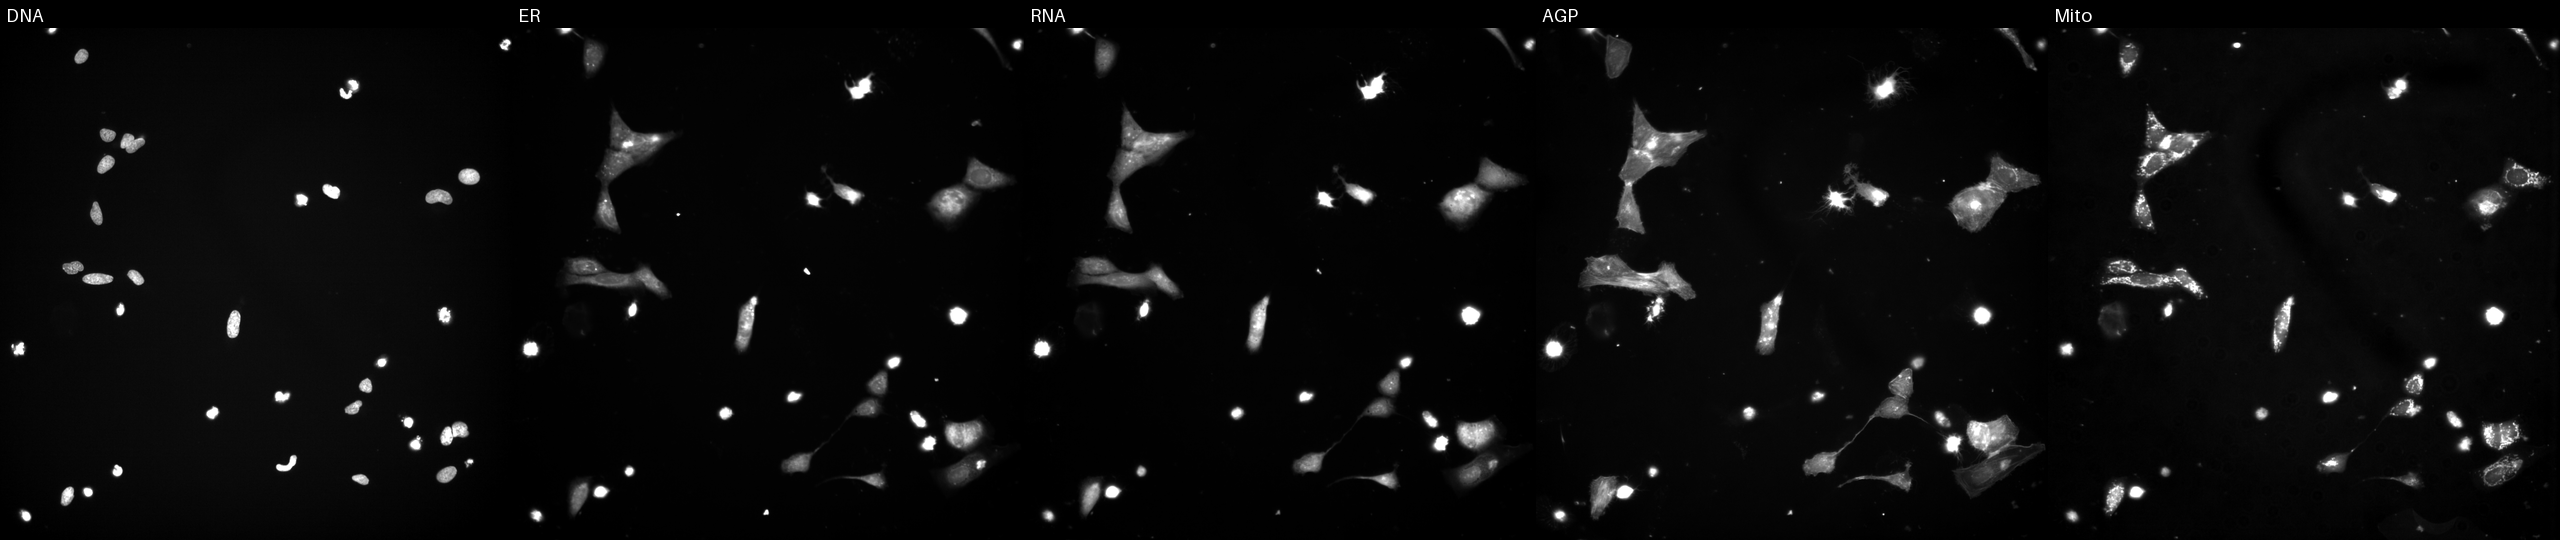
The five panels, left to right, show DNA, ER, RNA, AGP, and Mito. U2OS osteosarcoma cells exposed to a small-molecule compound [SMILES: Cc1nc(=Nc2[nH]nc3c2CN(C(=O)NC(CN(C)C)c2ccccc2)C3(C)C)c2sccc2[nH]1] (JUMP id JCP2022_004587). Cell Painting assay, JUMP-CP dataset.